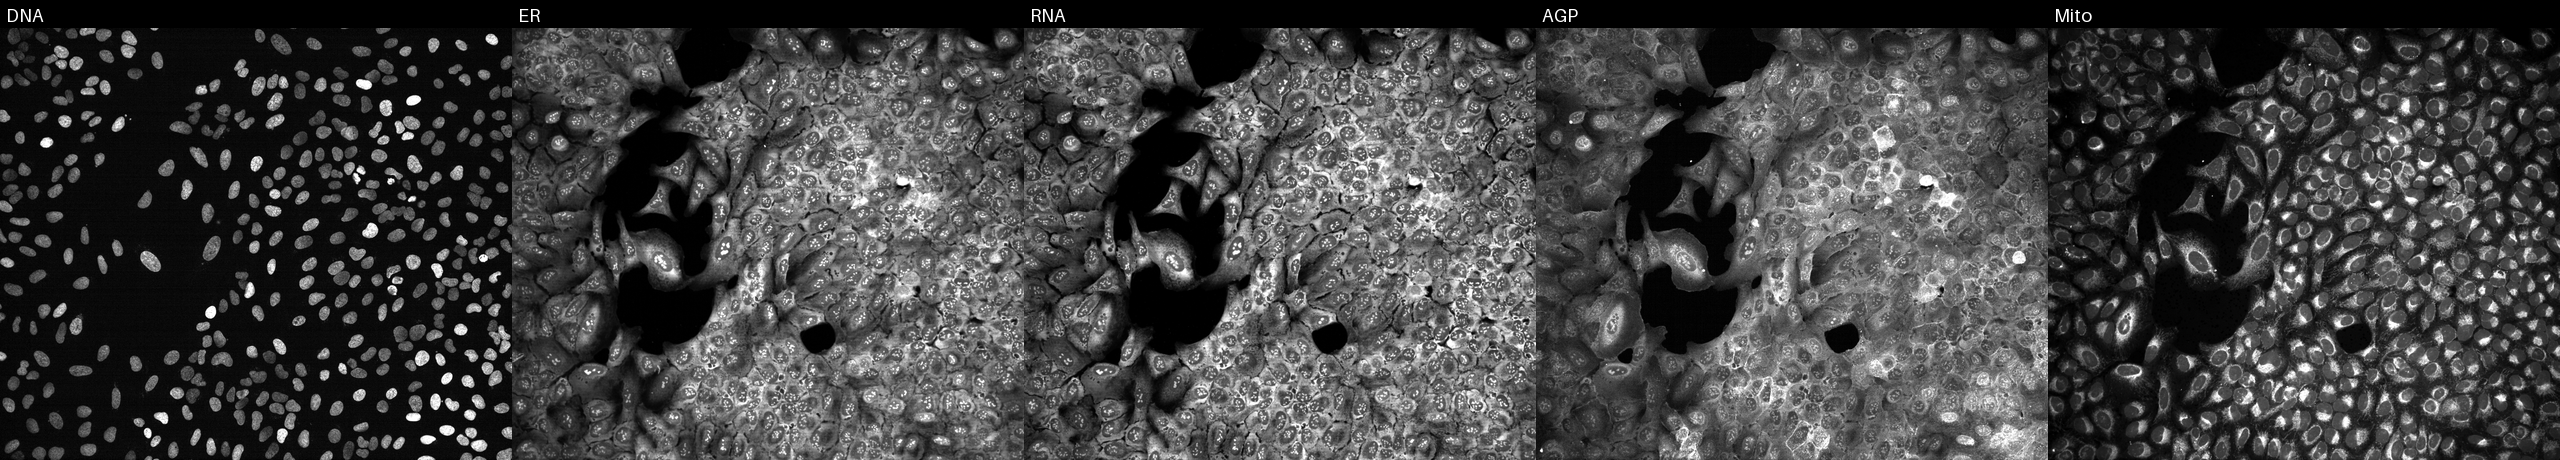
Five-channel Cell Painting image of U2OS cells following CRISPR knockout of SMPD3. Panels show, left to right, DNA (nuclei); ER (endoplasmic reticulum); RNA (nucleoli and cytoplasmic RNA); AGP (actin cytoskeleton, Golgi, and plasma membrane); Mito (mitochondria).